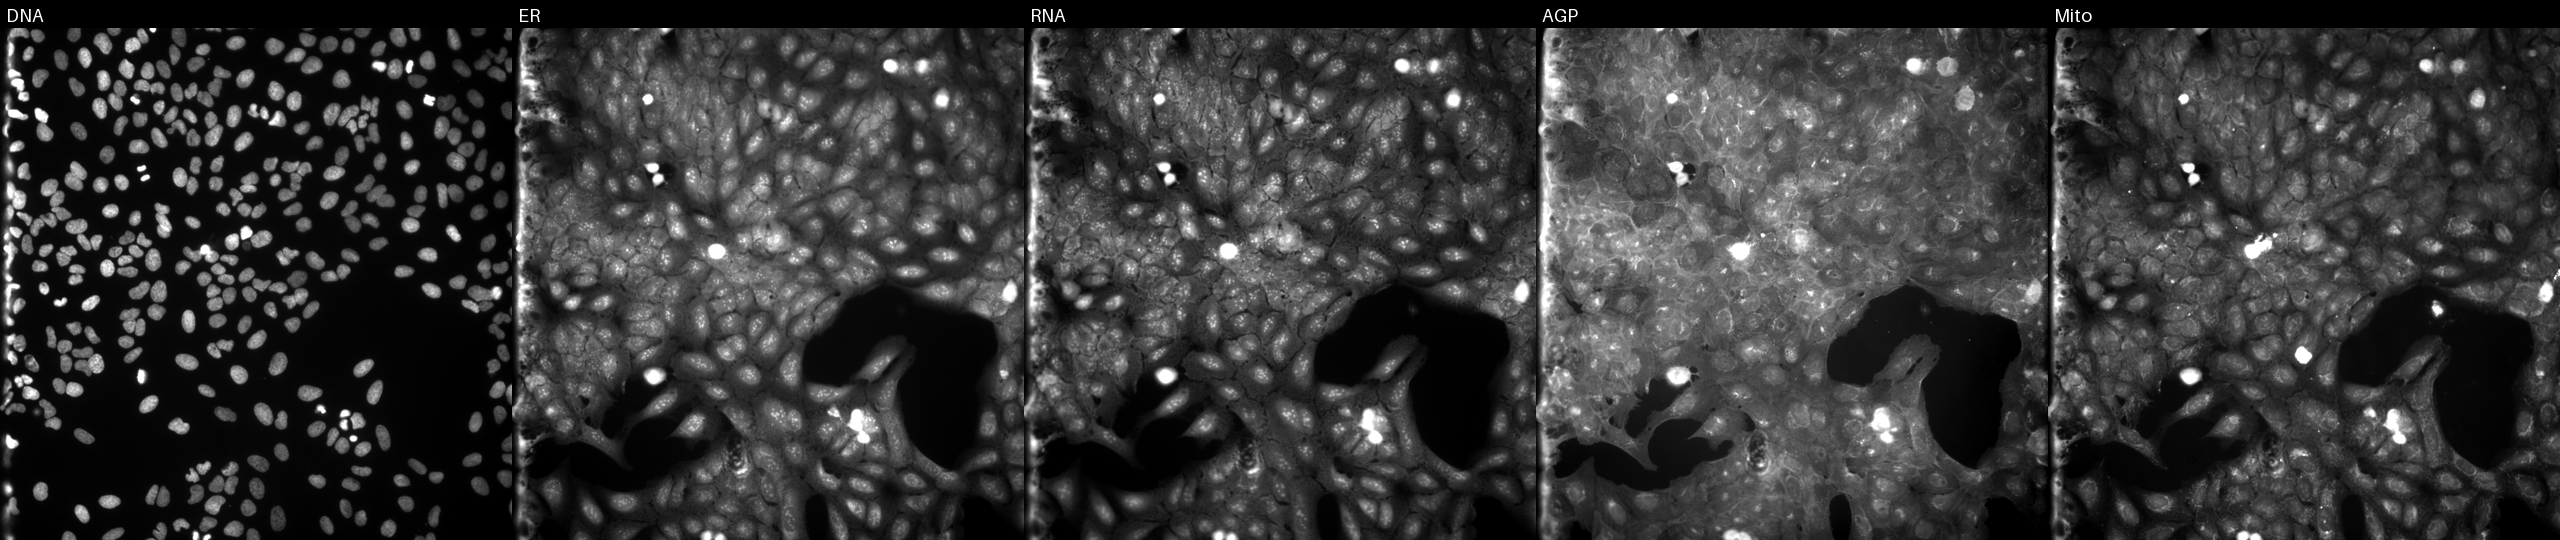
Panels show, left to right, DNA, ER, RNA, AGP, and Mito. U2OS osteosarcoma cells exposed to a small-molecule compound [SMILES: Cc1ccccc1NC(=O)c1sc2nc3c(cc2c1N)CCCC3]. Cell Painting assay, JUMP-CP dataset.